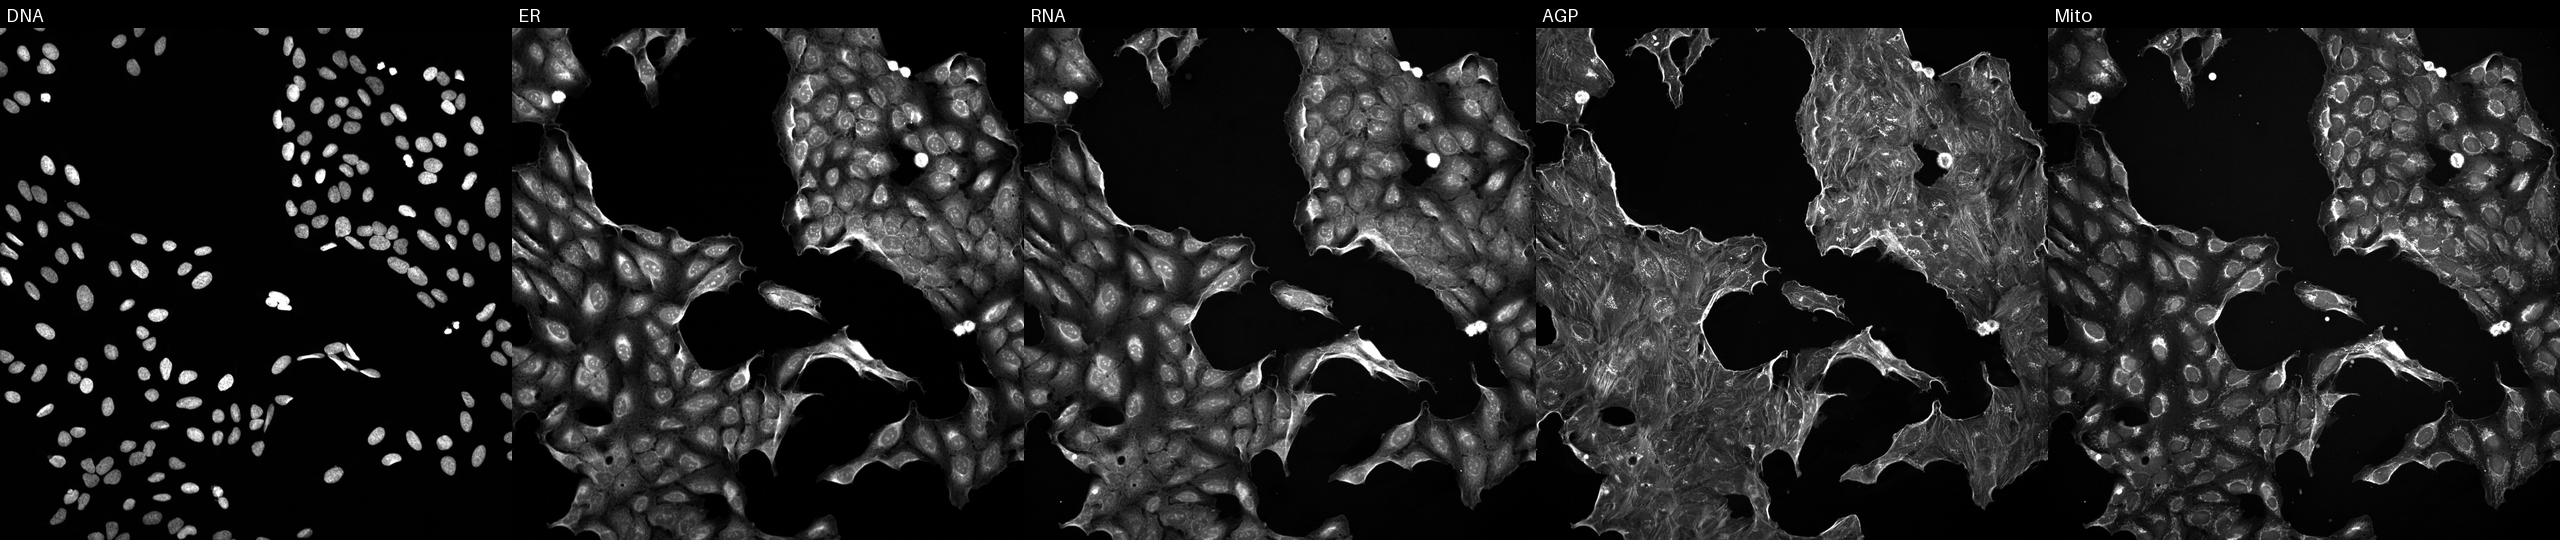
Panels show, left to right, Hoechst 33342, concanavalin A, SYTO 14, phalloidin and WGA, MitoTracker. U2OS osteosarcoma cells exposed to a small-molecule compound (InChIKey BLVQHYHDYFTPDV-UHFFFAOYSA-N) [SMILES: Nc1cc(F)ccc1NC(=O)C=Cc1cnn(CC=Cc2ccccc2)c1]. Cell Painting assay, JUMP-CP dataset.